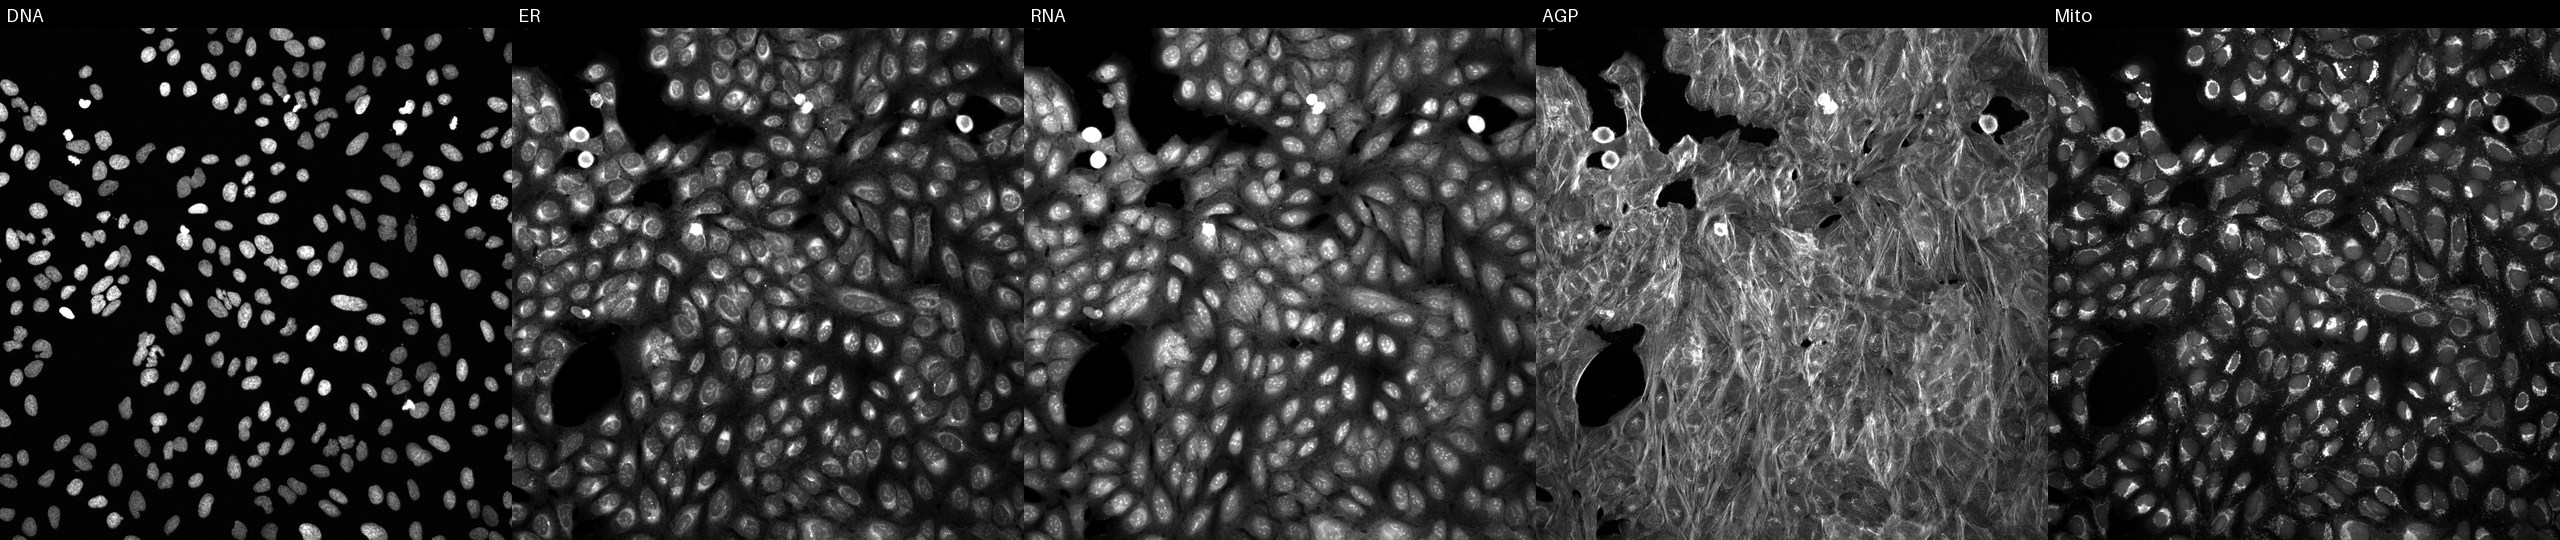
High-content fluorescence microscopy (Cell Painting). Cell line: U2OS. Perturbation: perturbed with a small-molecule compound (InChIKey QNQZWEGMKJBHEM-UHFFFAOYSA-N) (JUMP id JCP2022_074697). Channels (left→right): Hoechst 33342, concanavalin A, SYTO 14, phalloidin and WGA, MitoTracker.